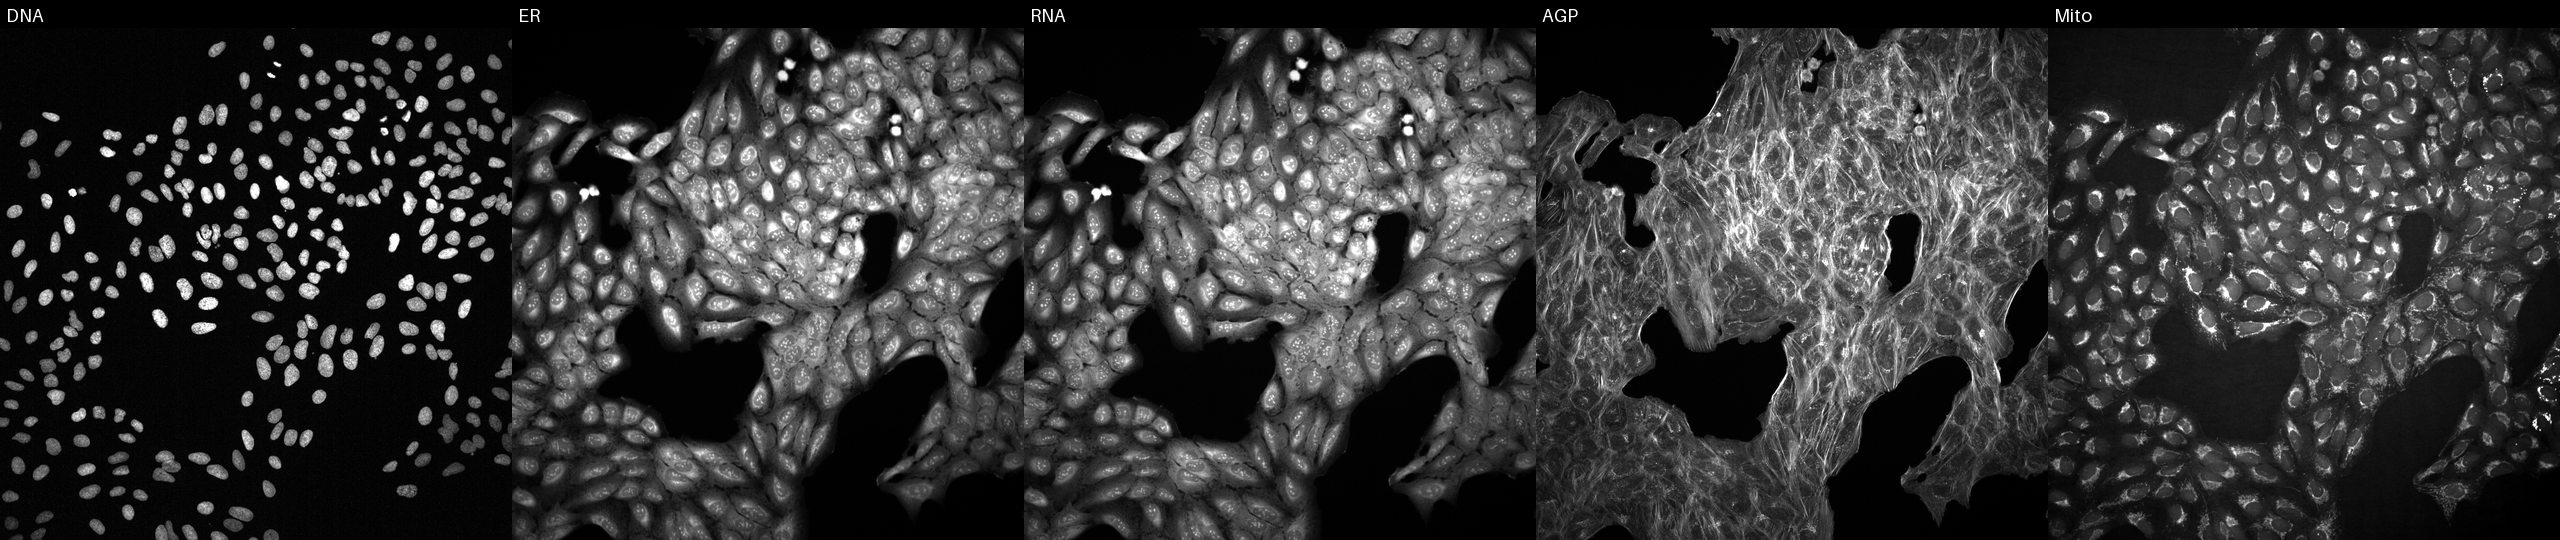
Channels (left→right): DNA (nuclei); ER (endoplasmic reticulum); RNA (nucleoli and cytoplasmic RNA); AGP (actin cytoskeleton, Golgi, and plasma membrane); Mito (mitochondria). U2OS osteosarcoma cells perturbed with a small-molecule compound (InChIKey HQFCIGPWYQRDAU-UHFFFAOYSA-N) [SMILES: CCc1n[nH]c(=NC(=O)CN2CCC(Cc3ccccc3)CC2)s1] (JUMP id JCP2022_031850). Cell Painting assay, JUMP-CP dataset.